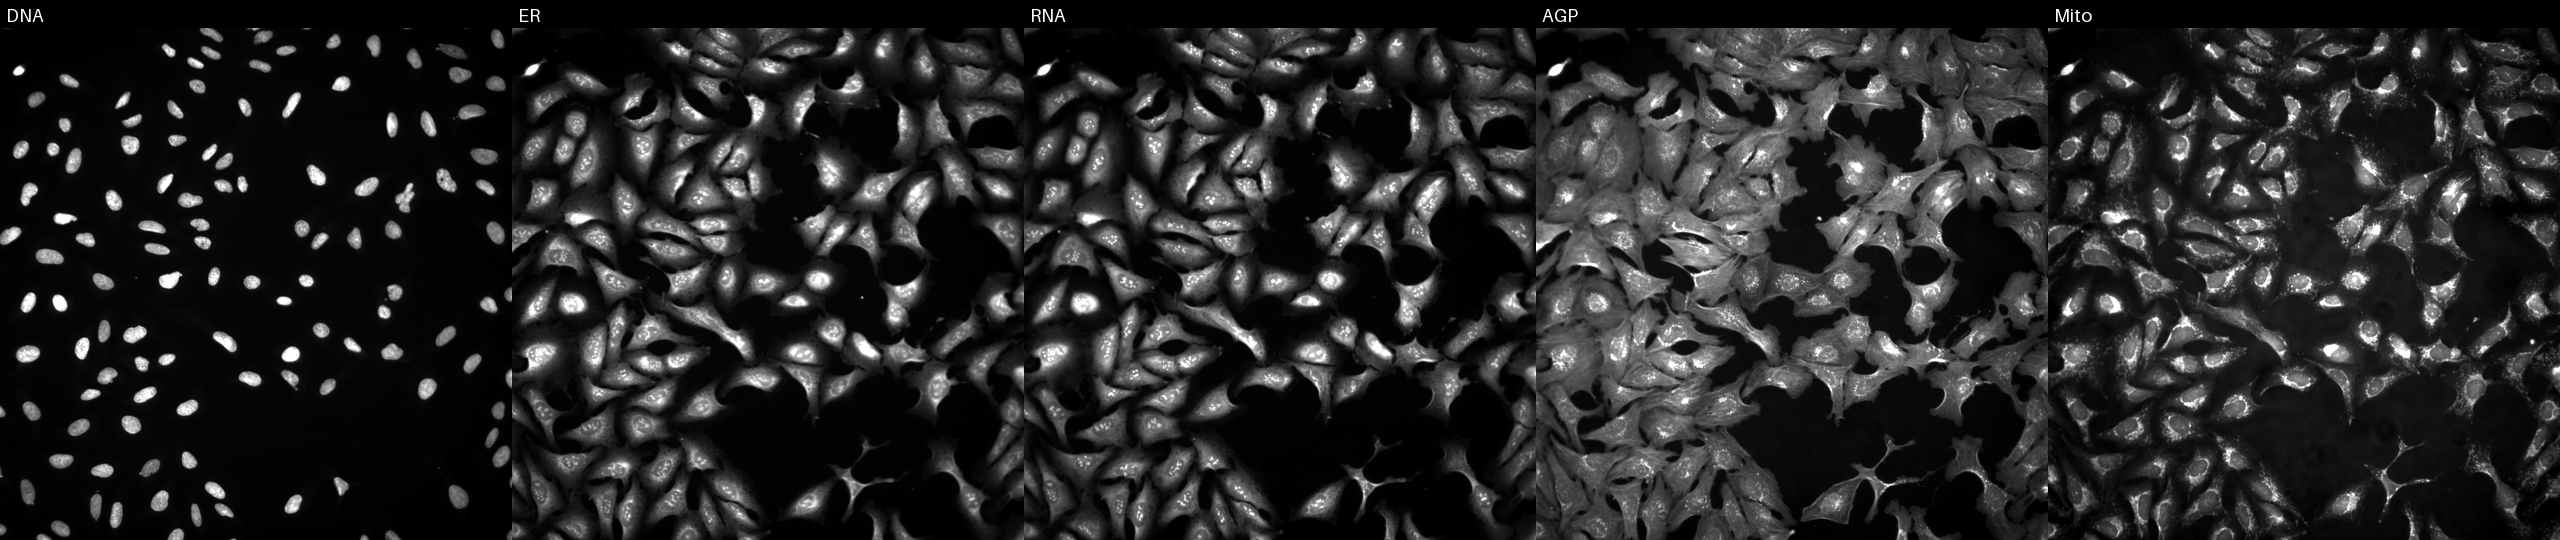
JUMP Cell Painting — ORF plate. U2OS cells overexpressing PLK1 via ORF transduction (JUMP id JCP2022_913796). Channels (left→right): DNA (nuclei); ER (endoplasmic reticulum); RNA (nucleoli and cytoplasmic RNA); AGP (actin cytoskeleton, Golgi, and plasma membrane); Mito (mitochondria).